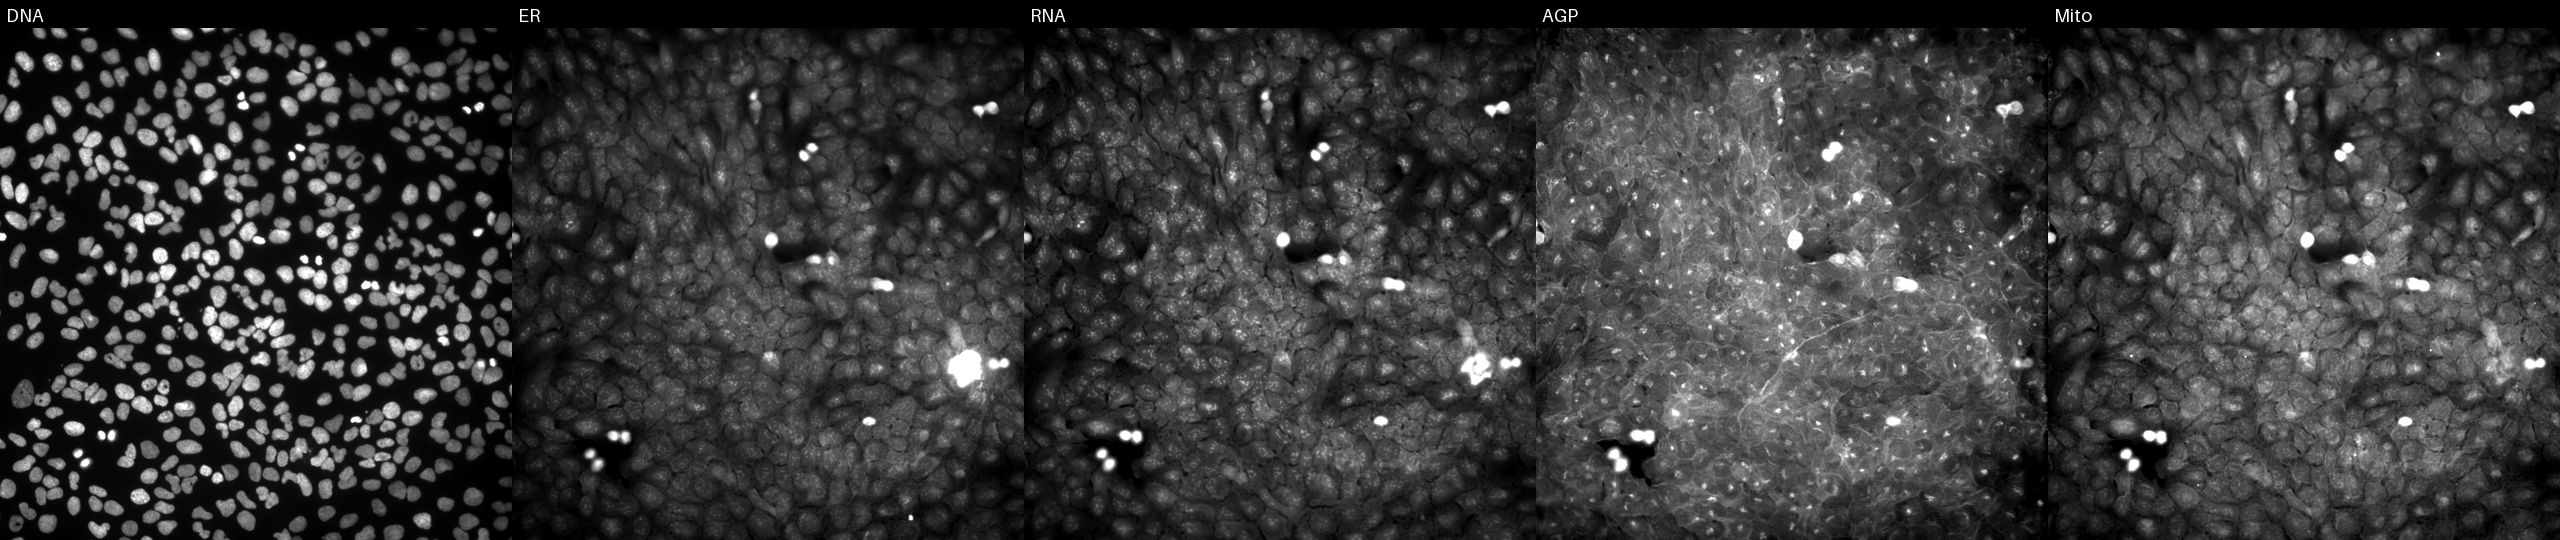
U2OS cells, Cell Painting assay, treated with dexamethasone (positive-control compound) (JUMP id JCP2022_025848). Channels (left→right): DNA, ER, RNA, AGP, and Mito. Each panel is percentile-stretched 16-bit fluorescence. Source 9, plate GR00003382, well AA25.